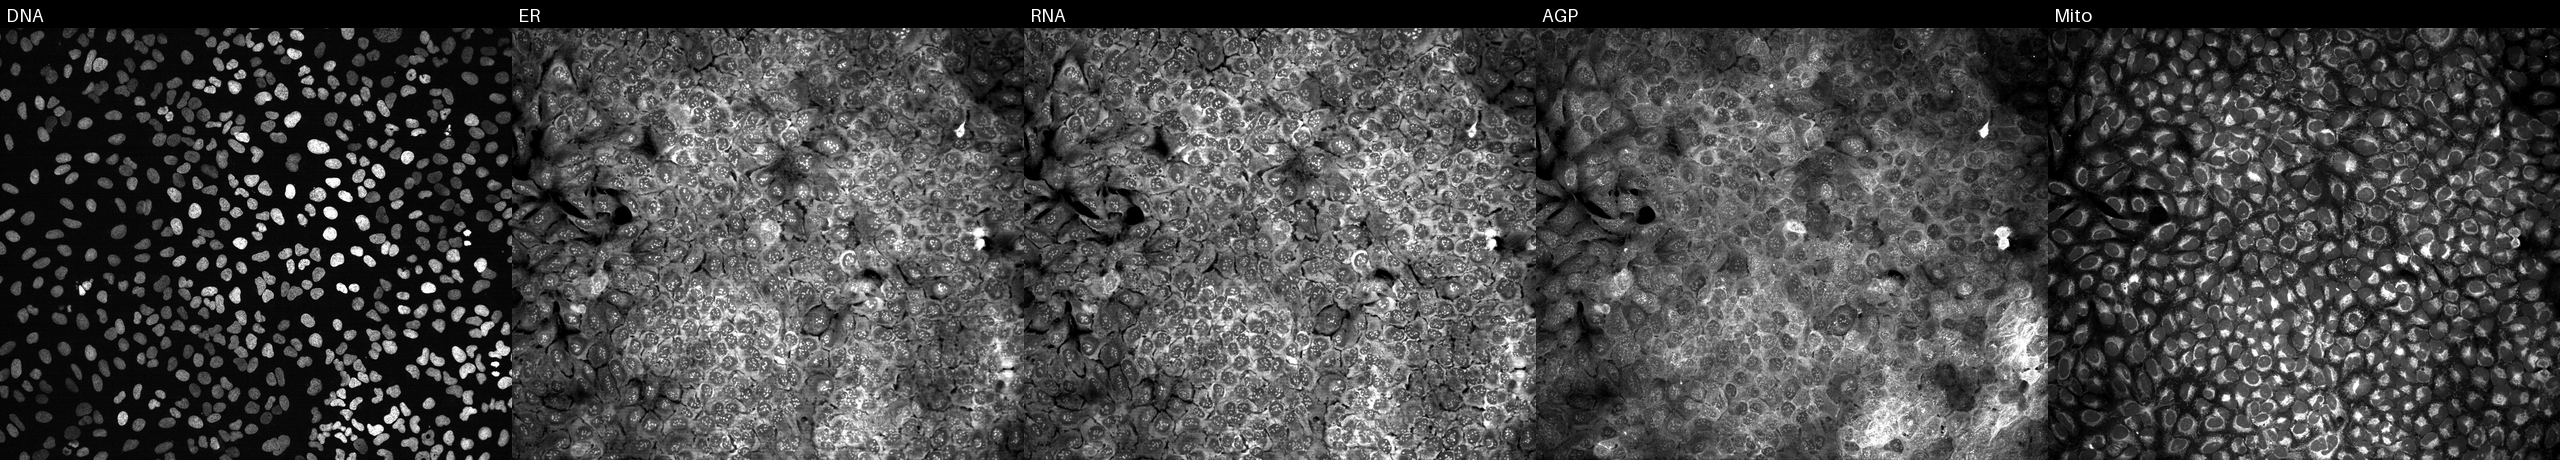
Five-channel Cell Painting image of U2OS cells with PNLIPRP3 knocked out by CRISPR (JUMP id JCP2022_805309). From left to right: Hoechst 33342, concanavalin A, SYTO 14, phalloidin and WGA, MitoTracker.